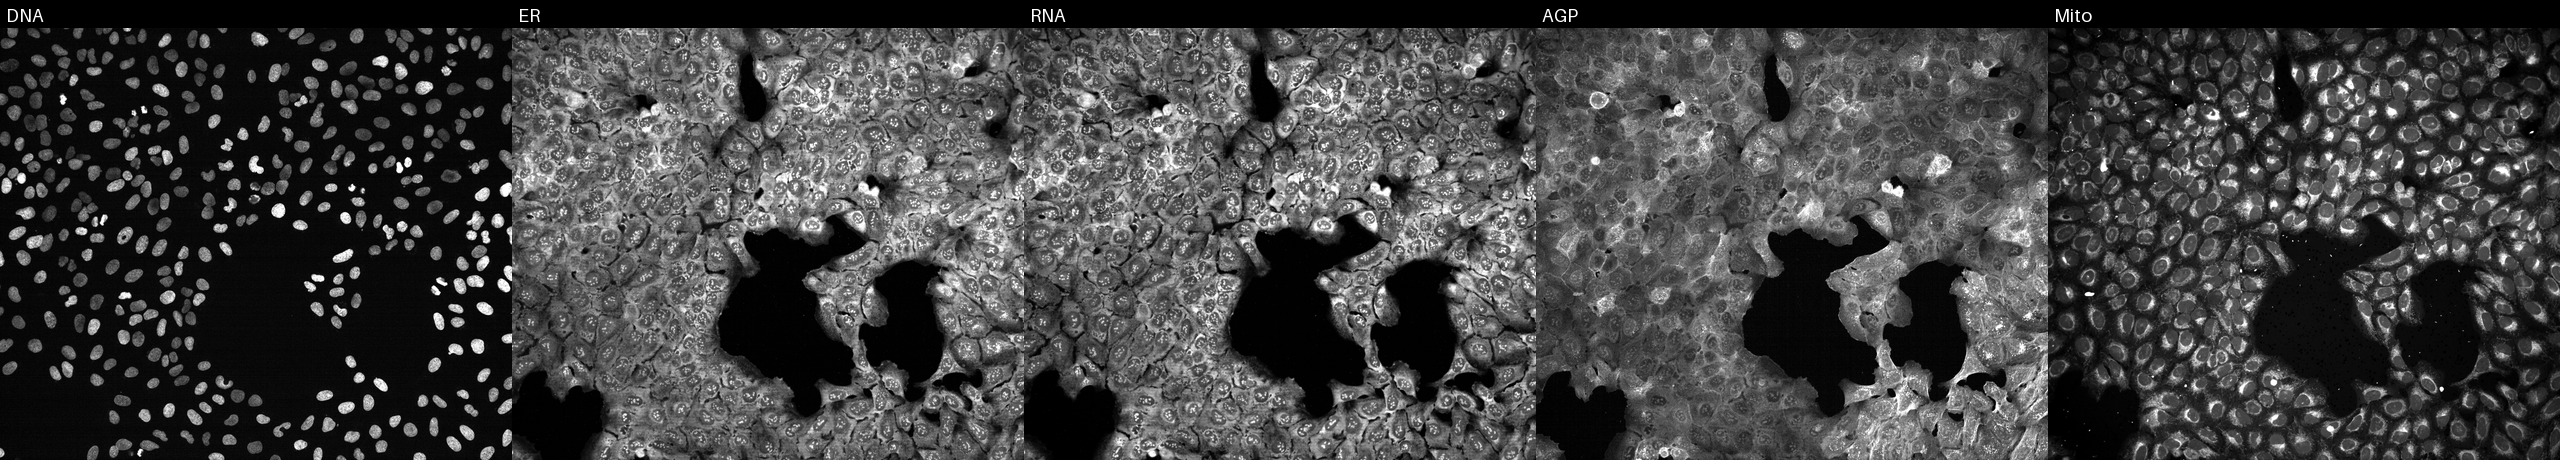
High-content fluorescence microscopy (Cell Painting). Cell line: U2OS. Perturbation: with a non-targeting CRISPR guide (negative control) (JUMP id JCP2022_800002). Panels show, left to right, DNA, ER, RNA, AGP, and Mito. Source 13, plate CP-CC9-R2-01, well G02.